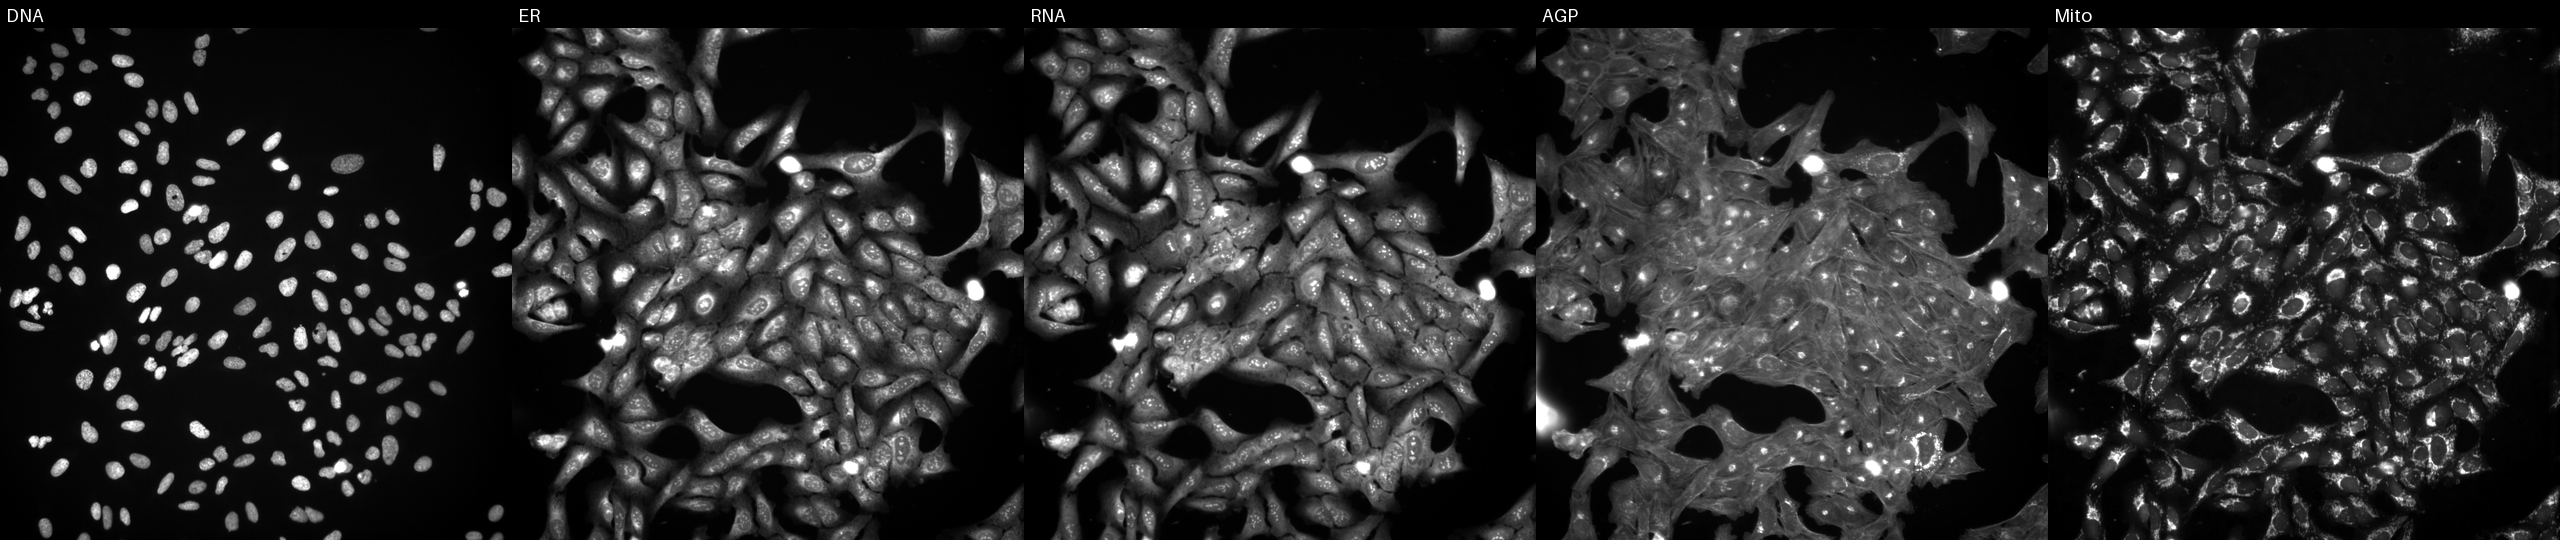
High-content fluorescence microscopy (Cell Painting). Cell line: U2OS. Perturbation: exposed to a small-molecule compound (InChIKey VPQAFOYBFGVMFO-UHFFFAOYSA-N) [SMILES: Cc1ccc2c(Cl)cc(Cl)c(OCC(=O)Nc3cccc(S(N)(=O)=O)c3)c2n1] (JUMP id JCP2022_095482). The five panels, left to right, show Hoechst 33342, concanavalin A, SYTO 14, phalloidin and WGA, MitoTracker.